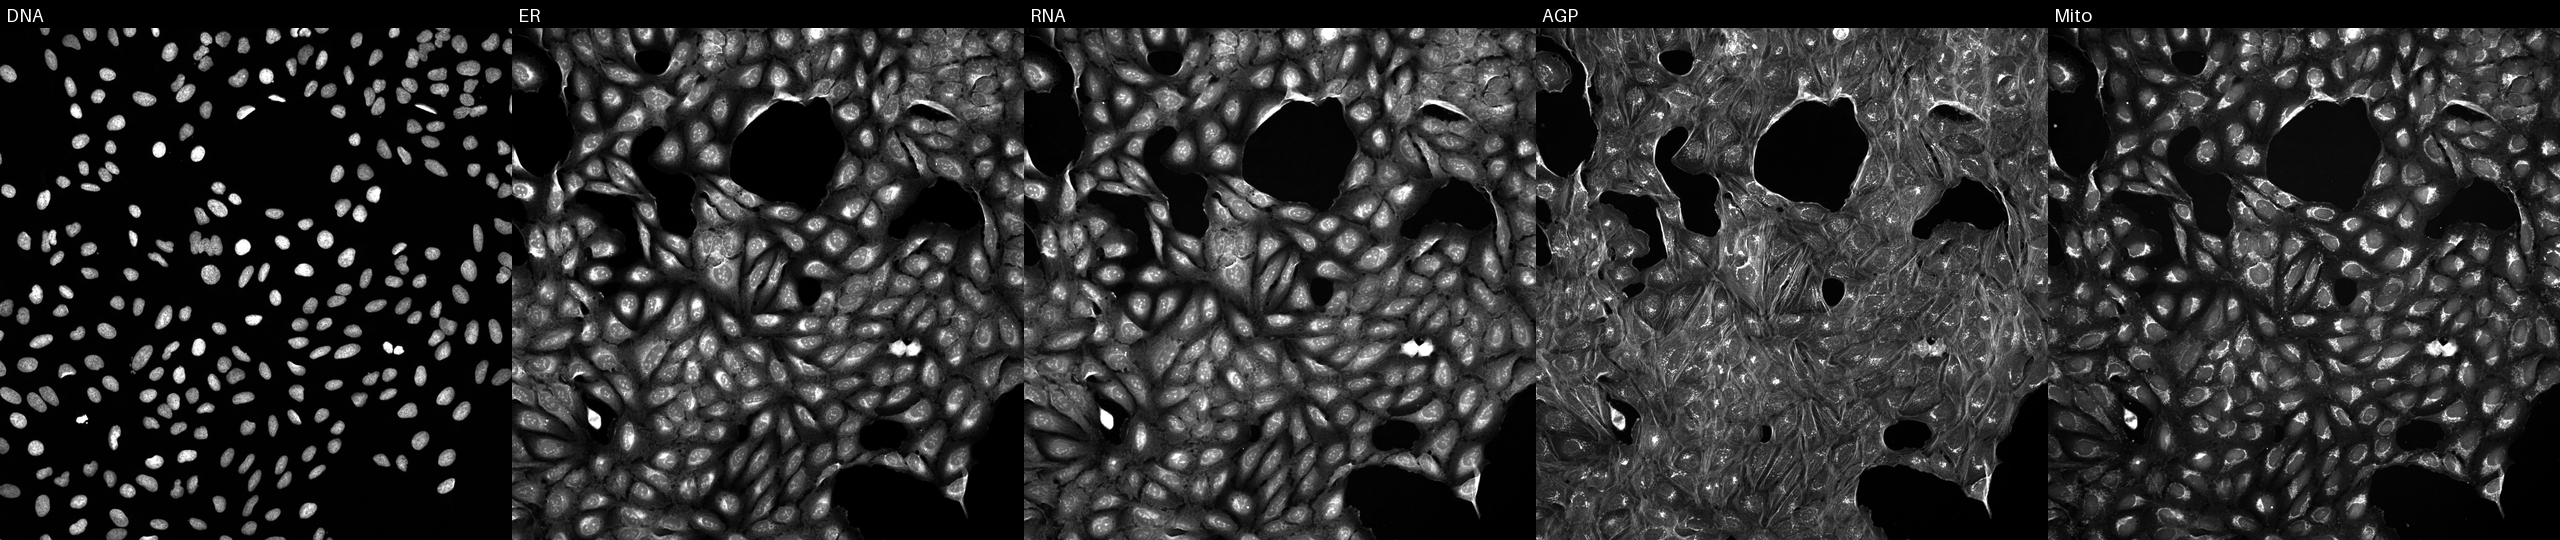
High-content fluorescence microscopy (Cell Painting). Cell line: U2OS. Perturbation: treated with DMSO vehicle only (negative control) (JUMP id JCP2022_033924). The five panels, left to right, show DNA (nuclei); ER (endoplasmic reticulum); RNA (nucleoli and cytoplasmic RNA); AGP (actin cytoskeleton, Golgi, and plasma membrane); Mito (mitochondria).